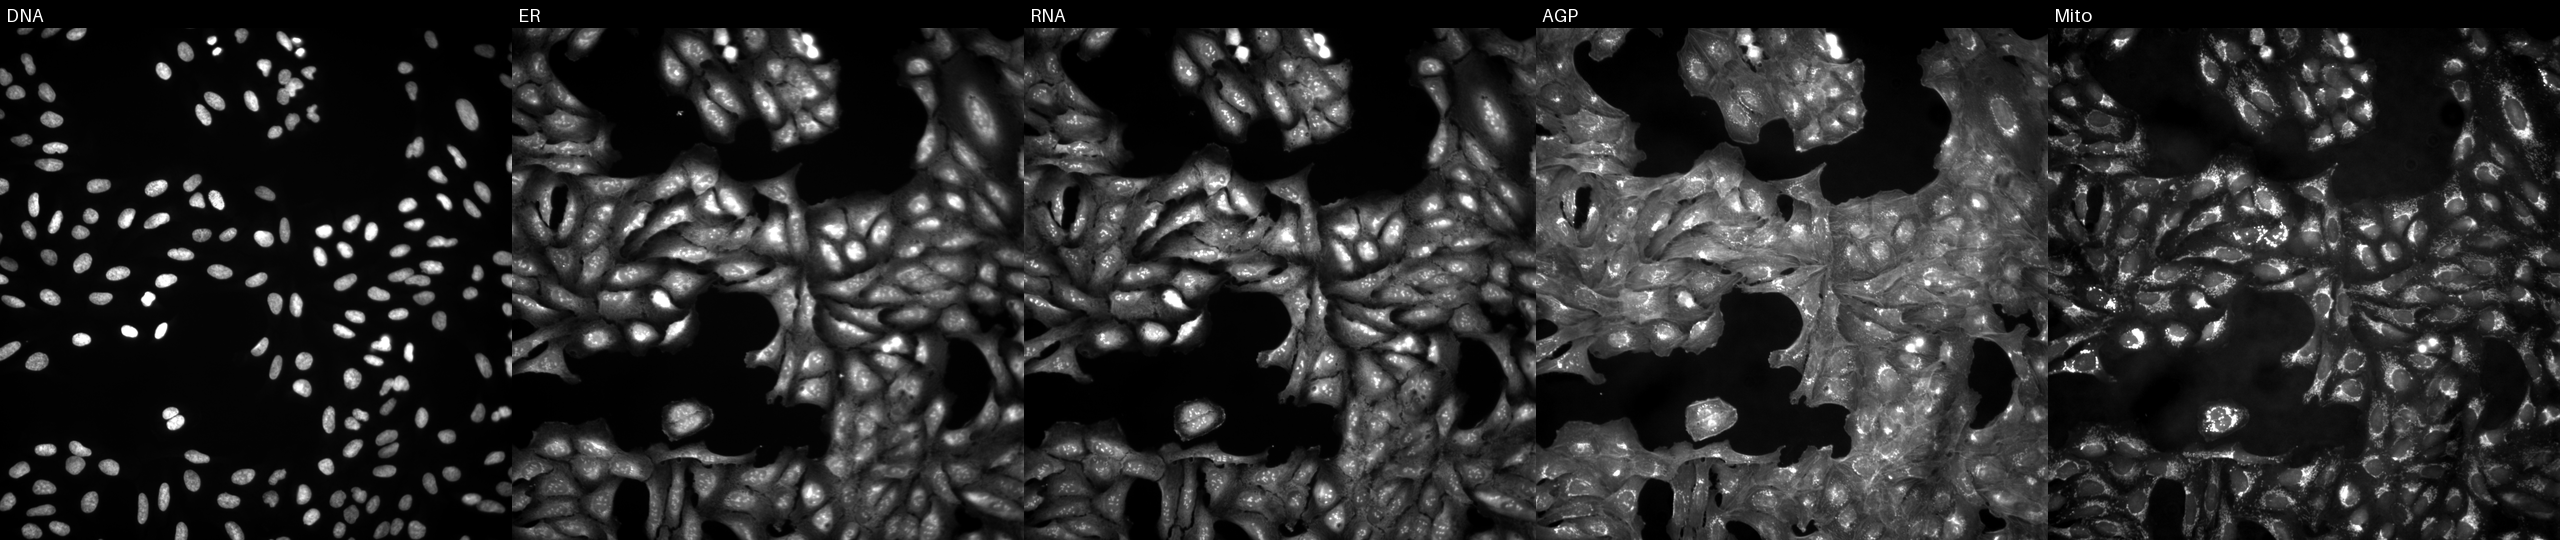
JUMP Cell Painting — ORF plate. U2OS cells untreated (empty-well control). Panels show, left to right, DNA (nuclei); ER (endoplasmic reticulum); RNA (nucleoli and cytoplasmic RNA); AGP (actin cytoskeleton, Golgi, and plasma membrane); Mito (mitochondria).